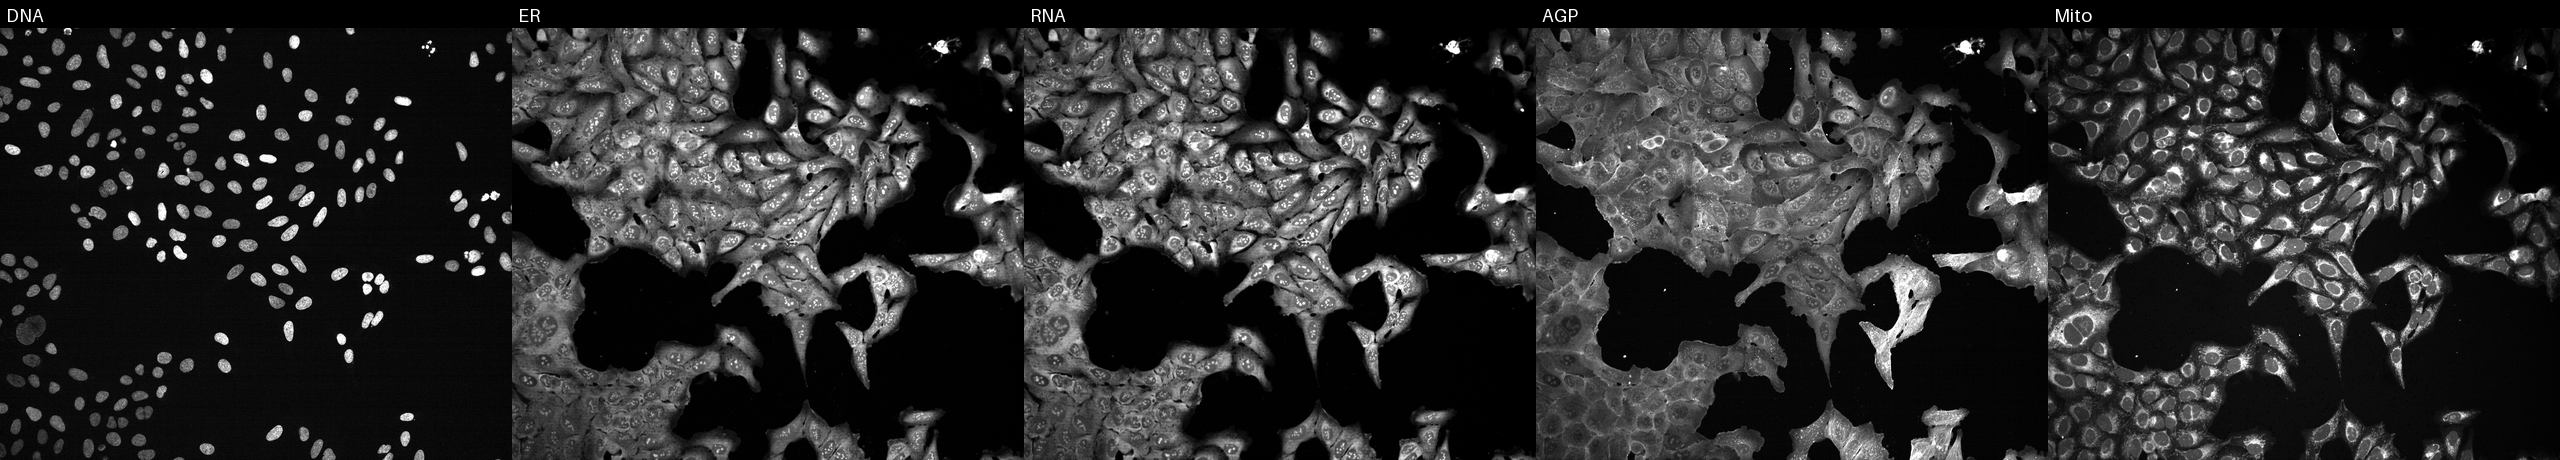
High-content fluorescence microscopy (Cell Painting). Cell line: U2OS. Perturbation: following CRISPR knockout of EPHX4. Panels show, left to right, Hoechst 33342, concanavalin A, SYTO 14, phalloidin and WGA, MitoTracker. Source 13, plate CP-CC9-R6-19, well A05.